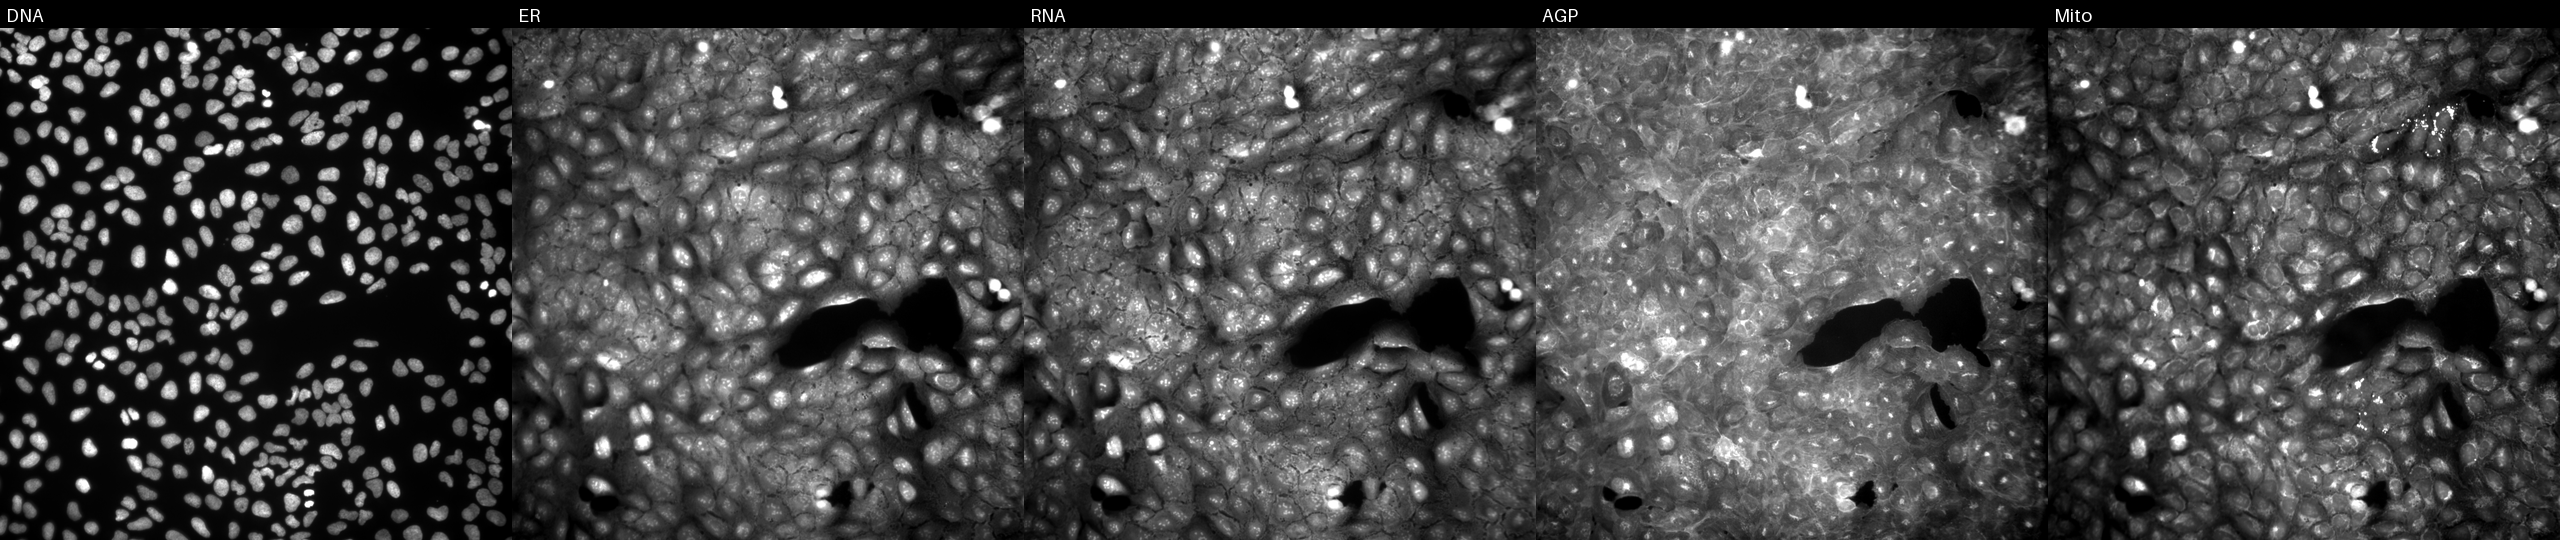
This image strip shows the five Cell Painting channels for a single field of U2OS cells exposed to a small-molecule compound (InChIKey GMDIHVABFGQCSB-UHFFFAOYSA-N). Channels (left→right): DNA, ER, RNA, AGP, and Mito. Source 9, plate GR00003381, well E41.